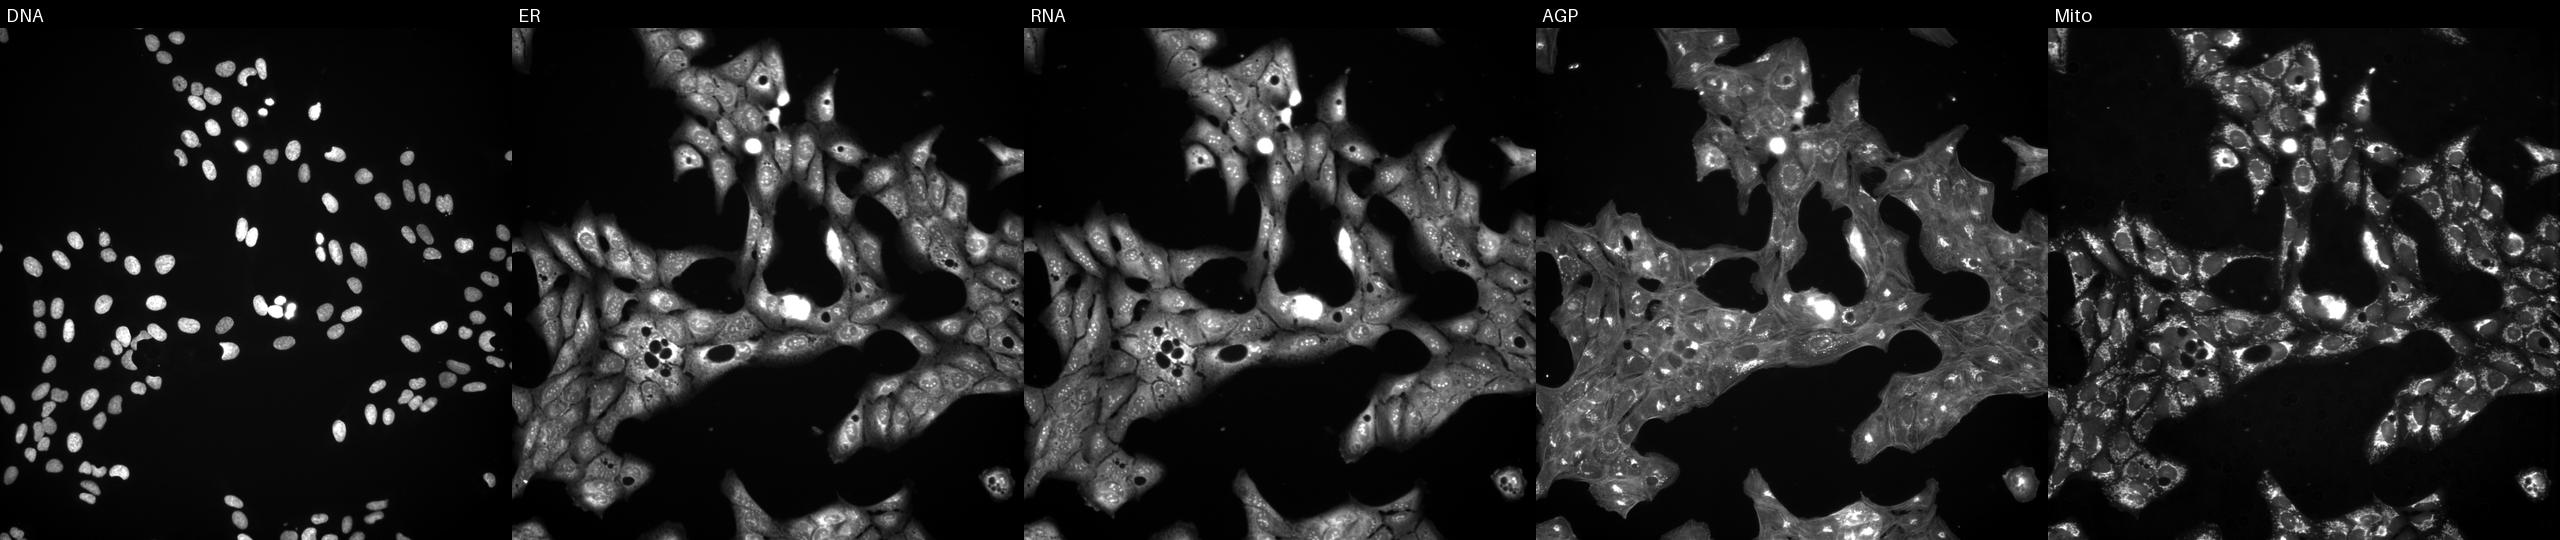
U2OS cells, Cell Painting assay, perturbed with a small-molecule compound (InChIKey SCELLOWTHJGVIC-UHFFFAOYSA-N) [SMILES: CC1CN(CC(=O)Nc2ccc3c(c2)Cc2cccc(-c4cc(=O)cc(N5CCOCC5)o4)c2S3)CC(C)O1]. From left to right: DNA (nuclei); ER (endoplasmic reticulum); RNA (nucleoli and cytoplasmic RNA); AGP (actin cytoskeleton, Golgi, and plasma membrane); Mito (mitochondria). Each panel is percentile-stretched 16-bit fluorescence. Source 3, plate JCPQC052, well J17.